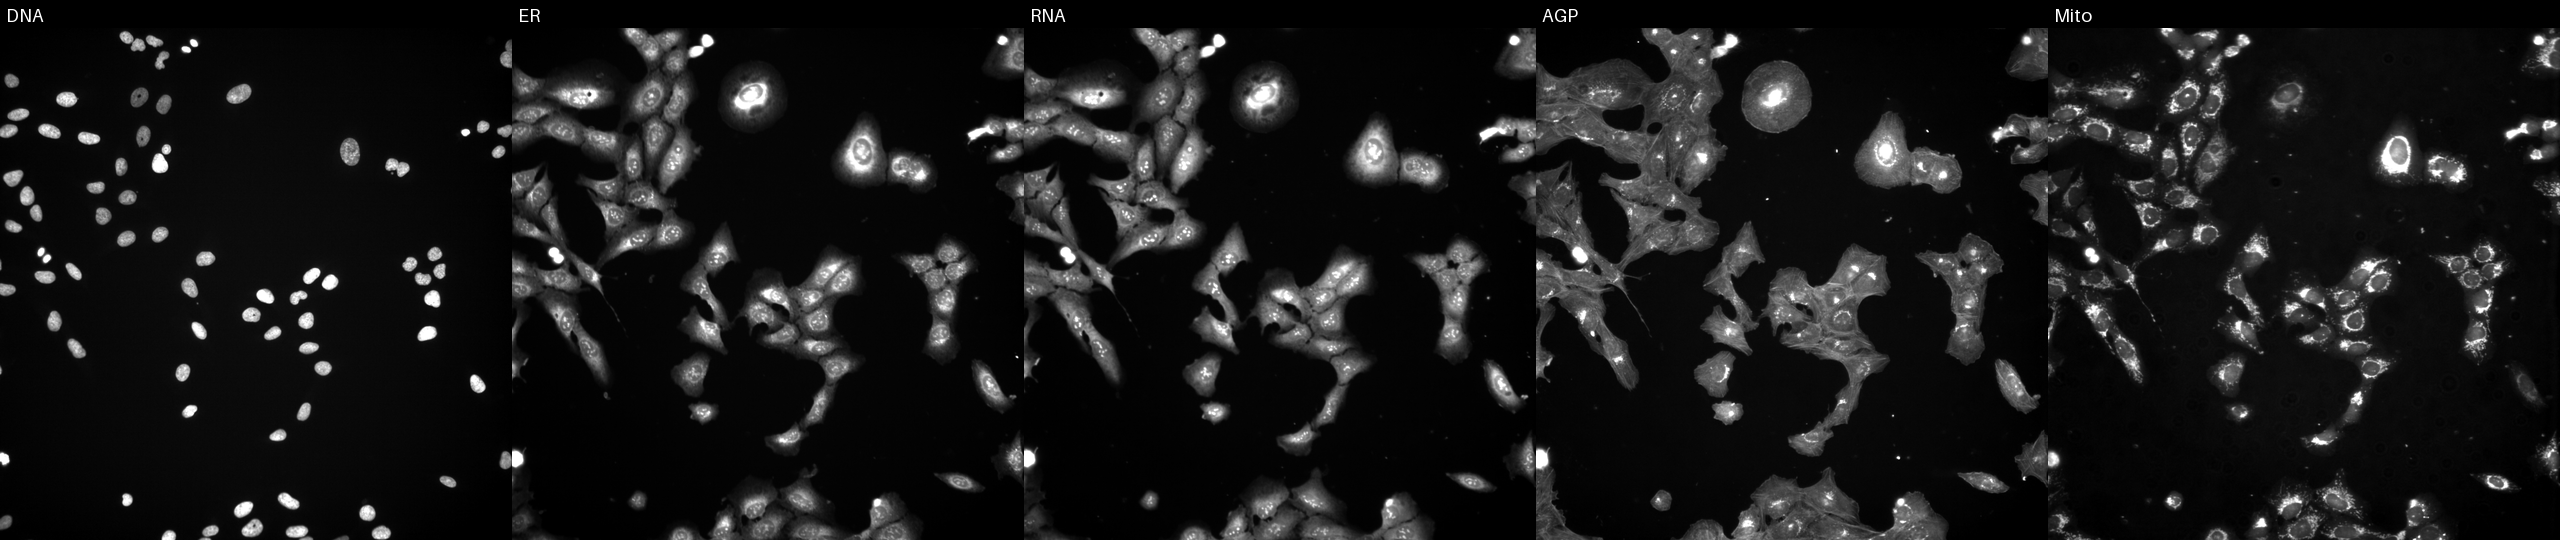
This image strip shows the five Cell Painting channels for a single field of U2OS cells exposed to a small-molecule compound (InChIKey ALBKMJDFBZVHAK-UHFFFAOYSA-N). Panels show, left to right, DNA (nuclei); ER (endoplasmic reticulum); RNA (nucleoli and cytoplasmic RNA); AGP (actin cytoskeleton, Golgi, and plasma membrane); Mito (mitochondria).